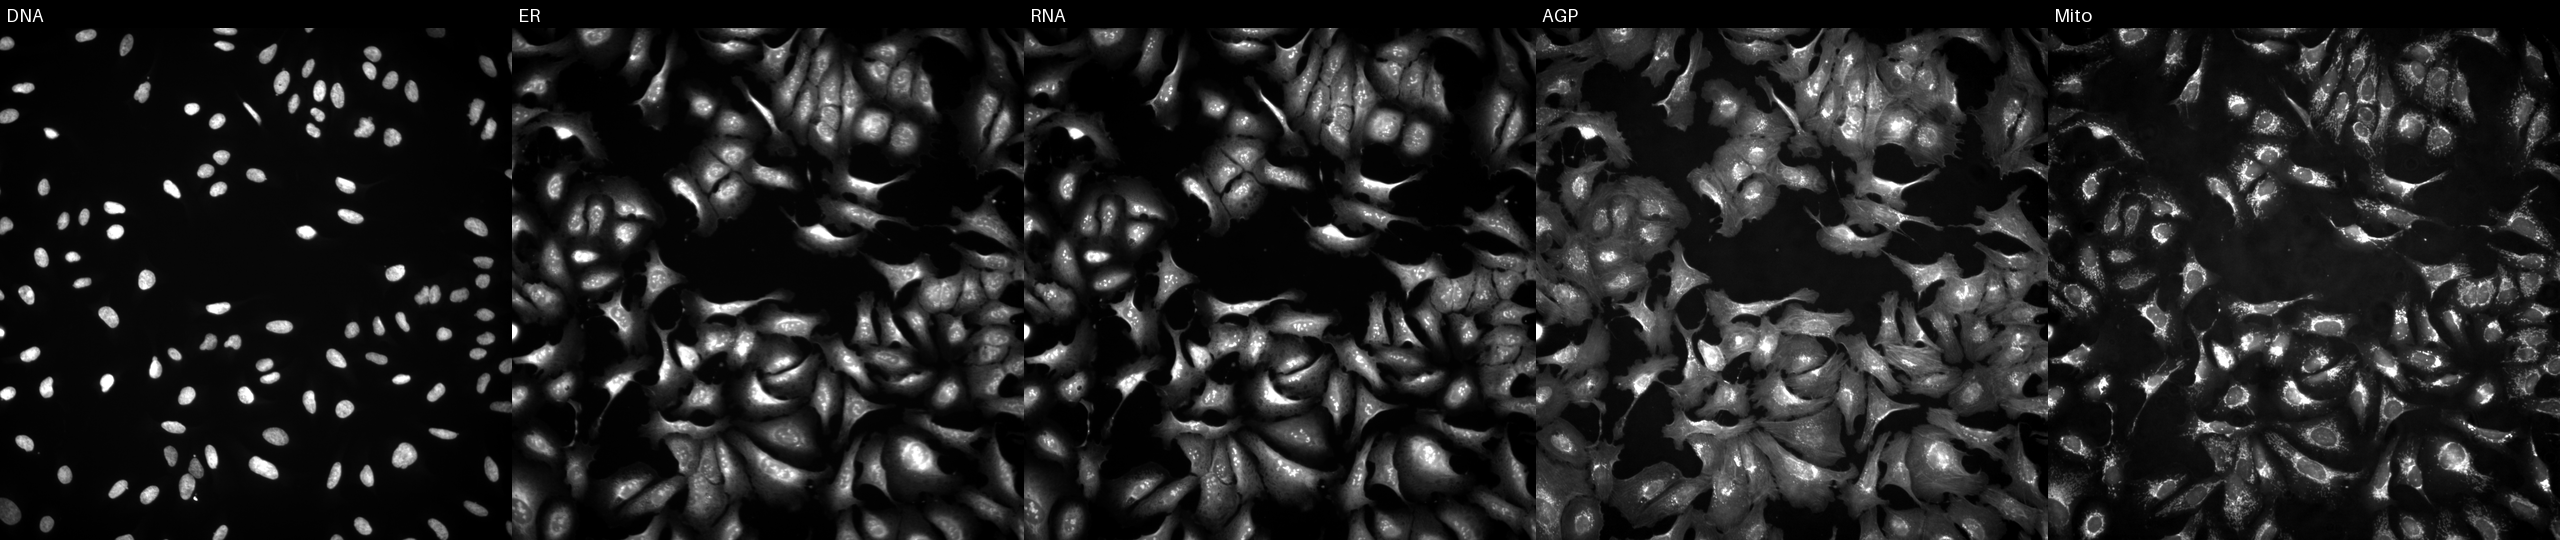
This image strip shows the five Cell Painting channels for a single field of U2OS cells transduced with an ORF construct for PMM2 (JUMP id JCP2022_906311). From left to right: DNA, ER, RNA, AGP, and Mito.